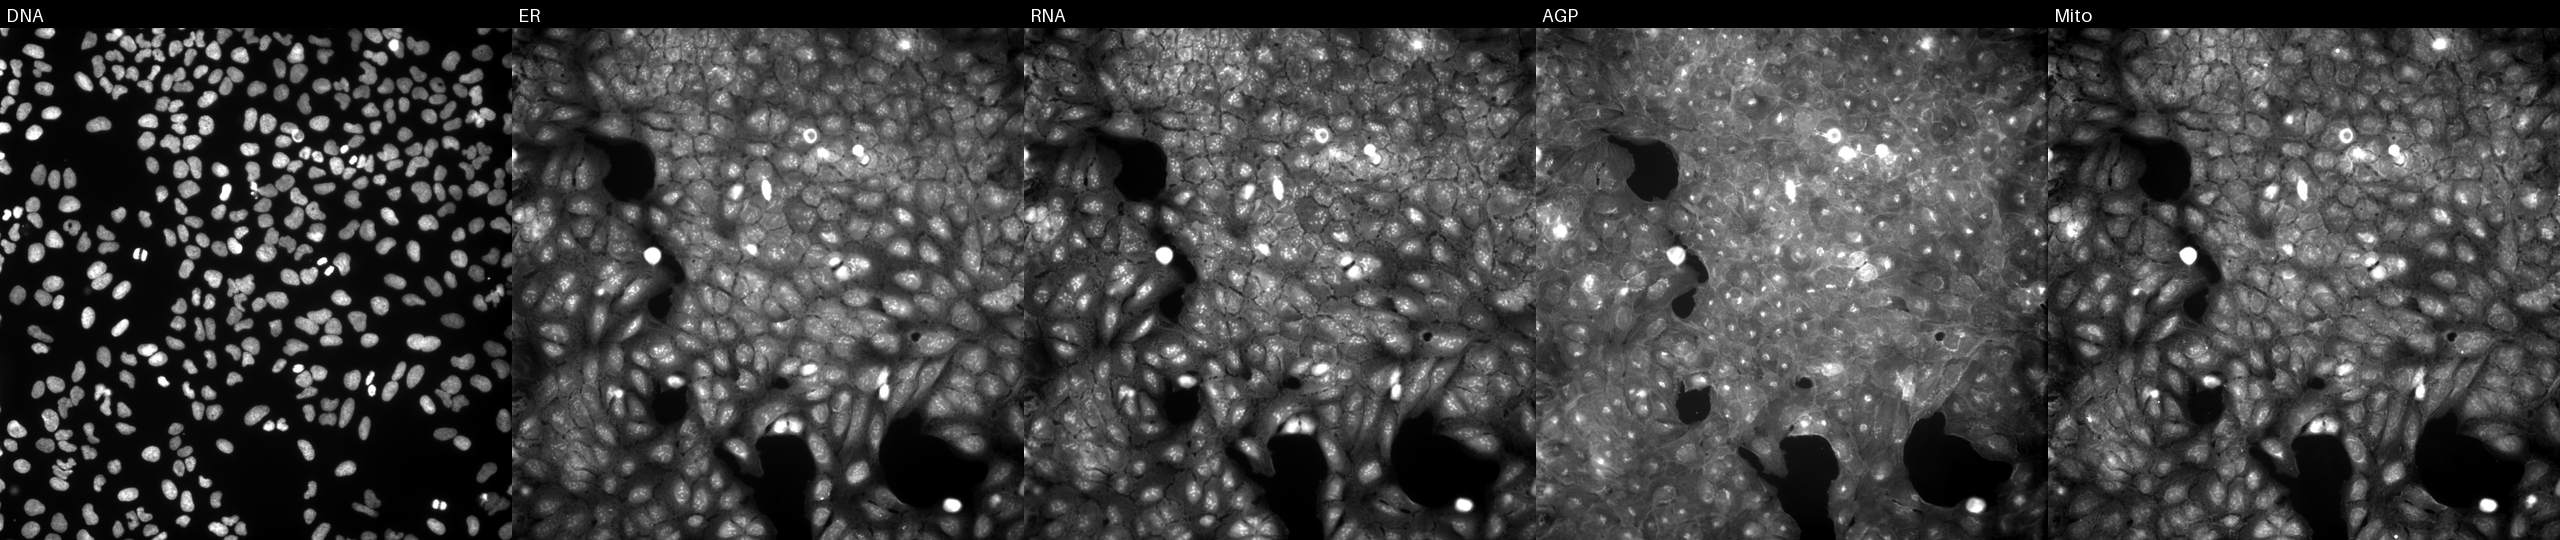
This image strip shows the five Cell Painting channels for a single field of U2OS cells perturbed with a small-molecule compound (InChIKey HCZWWYHZJXWIEK-UHFFFAOYSA-N). From left to right: Hoechst 33342, concanavalin A, SYTO 14, phalloidin and WGA, MitoTracker. Source 9, plate GR00003381, well P20.